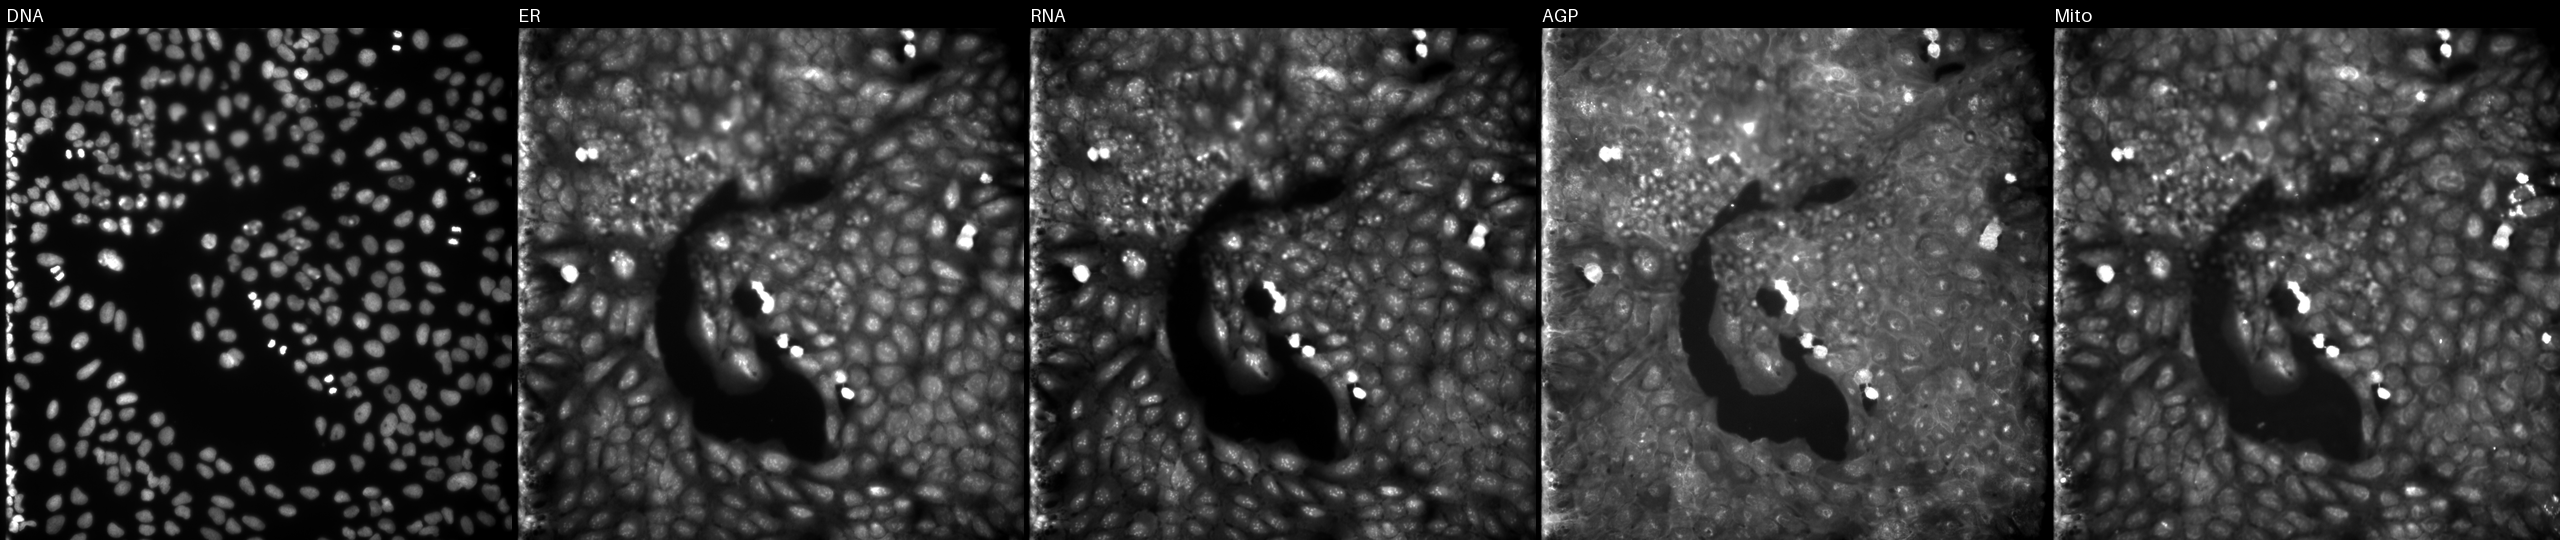
U2OS cells, Cell Painting assay, exposed to a small-molecule compound. Channels (left→right): DNA, ER, RNA, AGP, and Mito. Each panel is percentile-stretched 16-bit fluorescence.